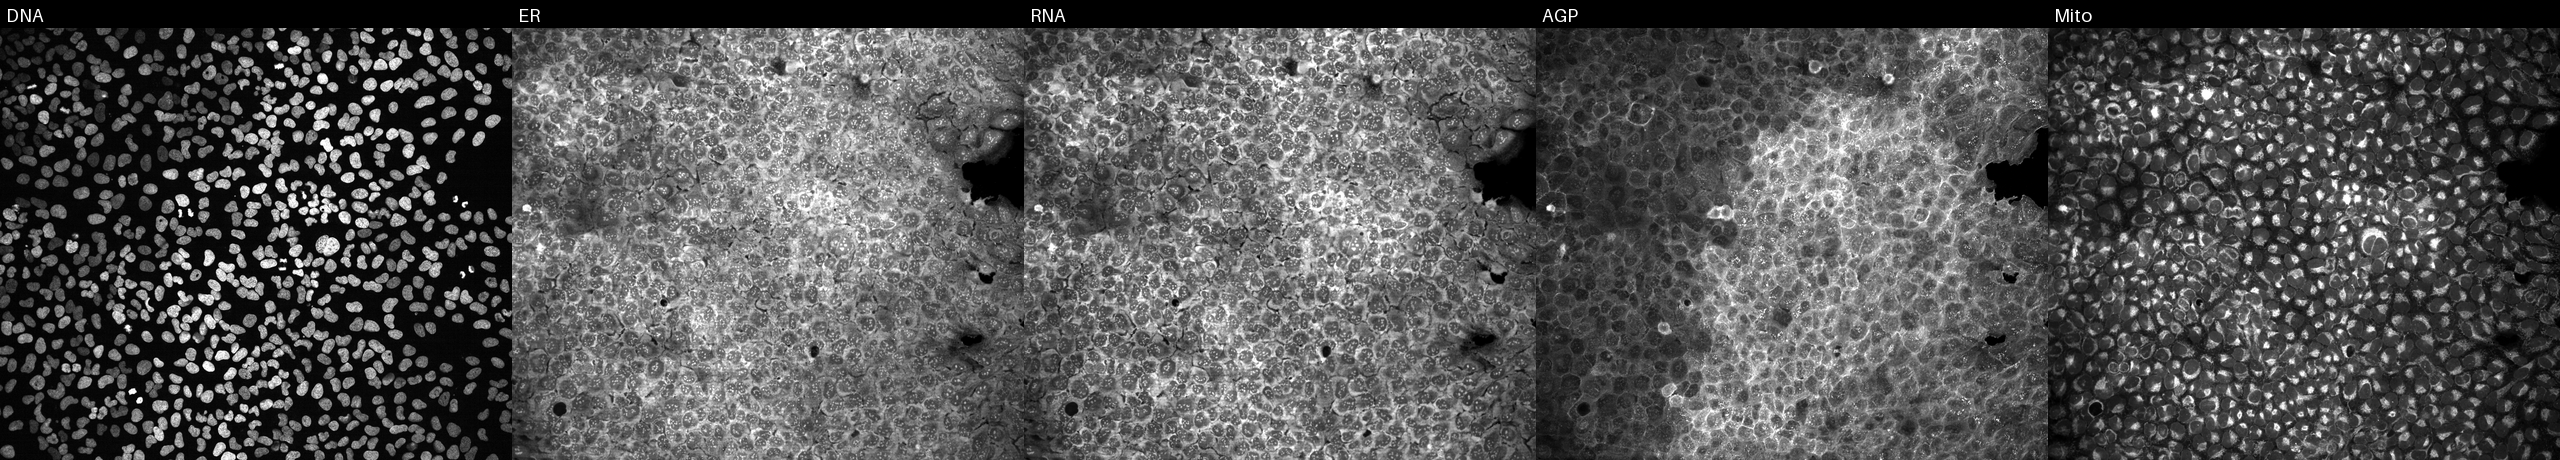
Five-channel Cell Painting image of U2OS cells exposed to DMSO alone as a negative control (JUMP id JCP2022_033924). The five panels, left to right, show DNA, ER, RNA, AGP, and Mito. Source 13, plate CP-CC9-R6-19, well K23.